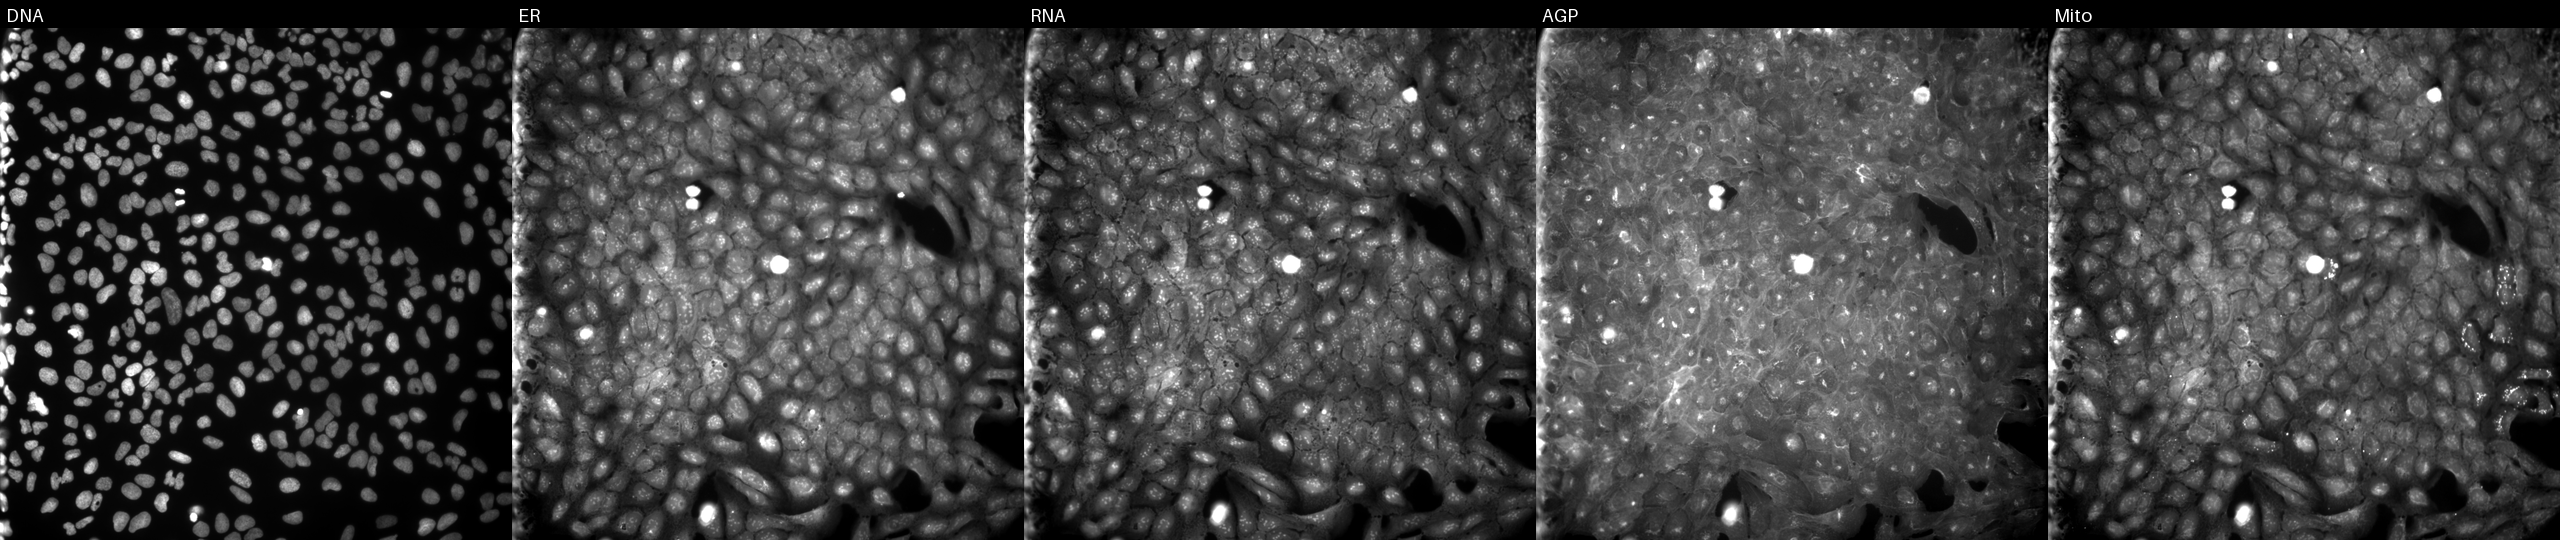
JUMP Cell Painting — COMPOUND plate. U2OS cells perturbed with a small-molecule compound [SMILES: COC(=O)CN1C(=O)SC(=Cc2ccc(-c3cccc(C(=O)O)c3C)o2)C1=O]. Channels (left→right): DNA, ER, RNA, AGP, and Mito. Source 9, plate GR00003382, well N15.